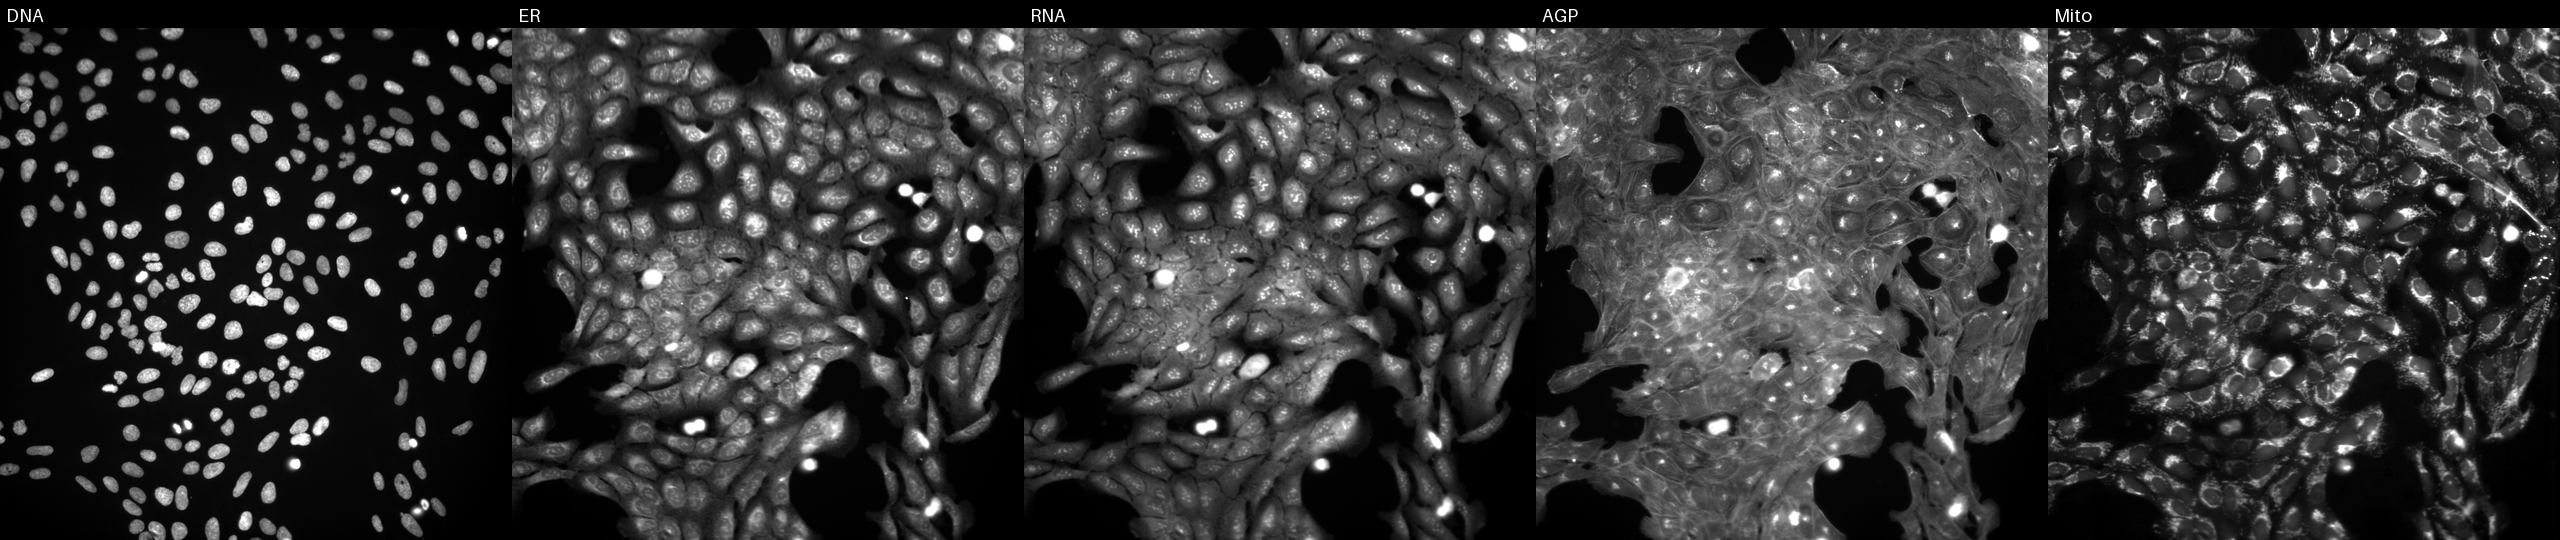
JUMP Cell Painting — TARGET2 plate. U2OS cells exposed to a small-molecule compound (InChIKey NQDJXKOVJZTUJA-UHFFFAOYSA-N) (JUMP id JCP2022_060649). From left to right: DNA, ER, RNA, AGP, and Mito. Source 3, plate JCPQC051, well A19.